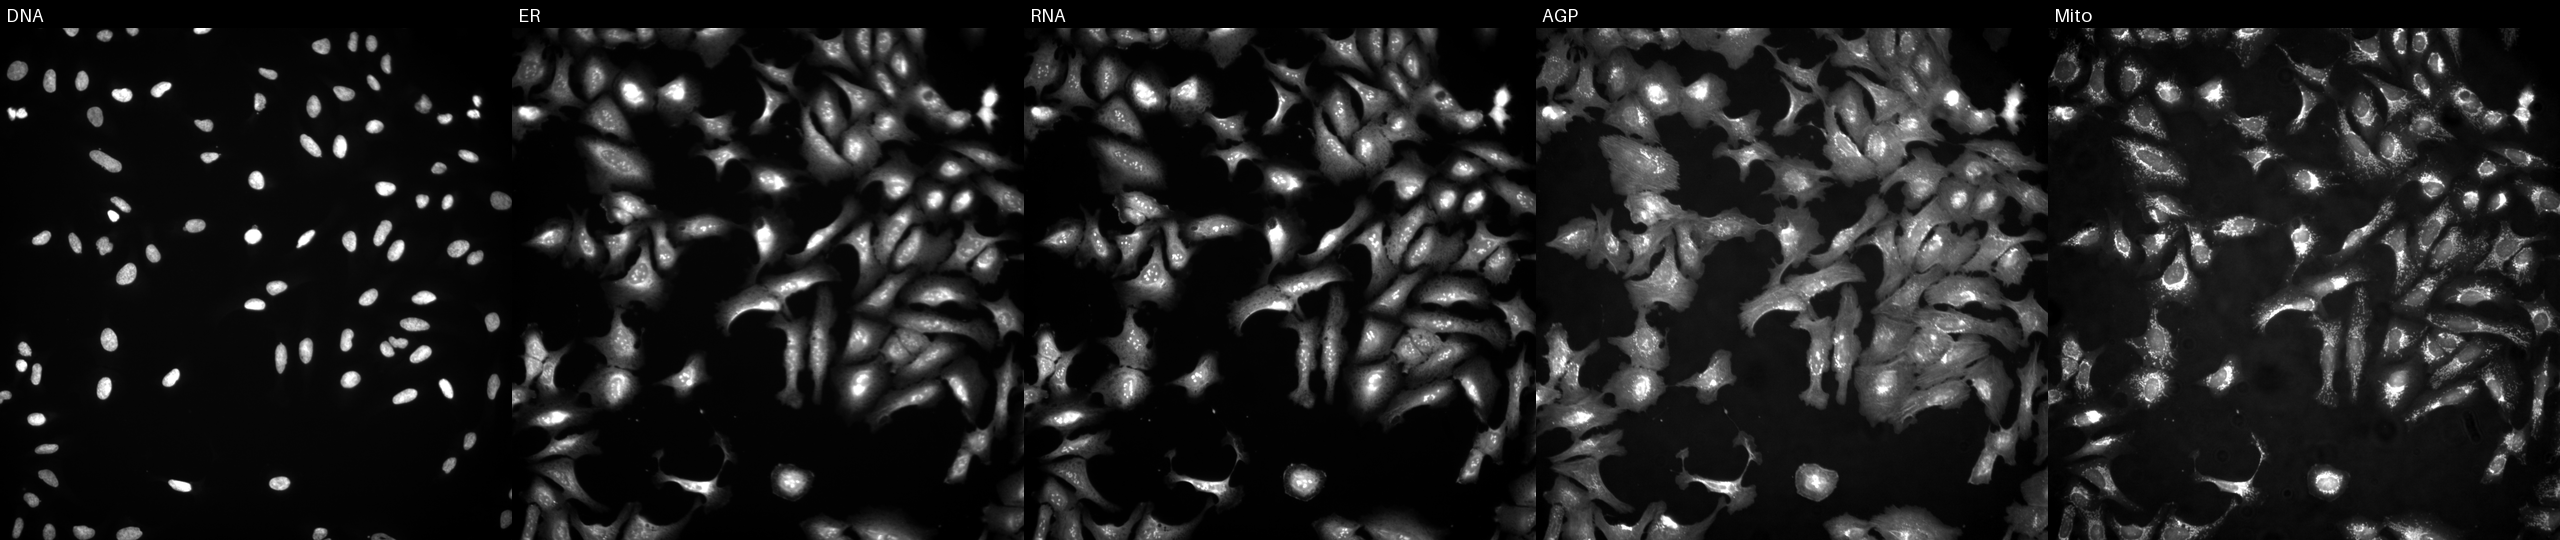
JUMP Cell Painting — ORF plate. U2OS cells transduced with an ORF construct for H2AC6. Panels show, left to right, DNA, ER, RNA, AGP, and Mito. Source 4, plate BR00124787, well G13.